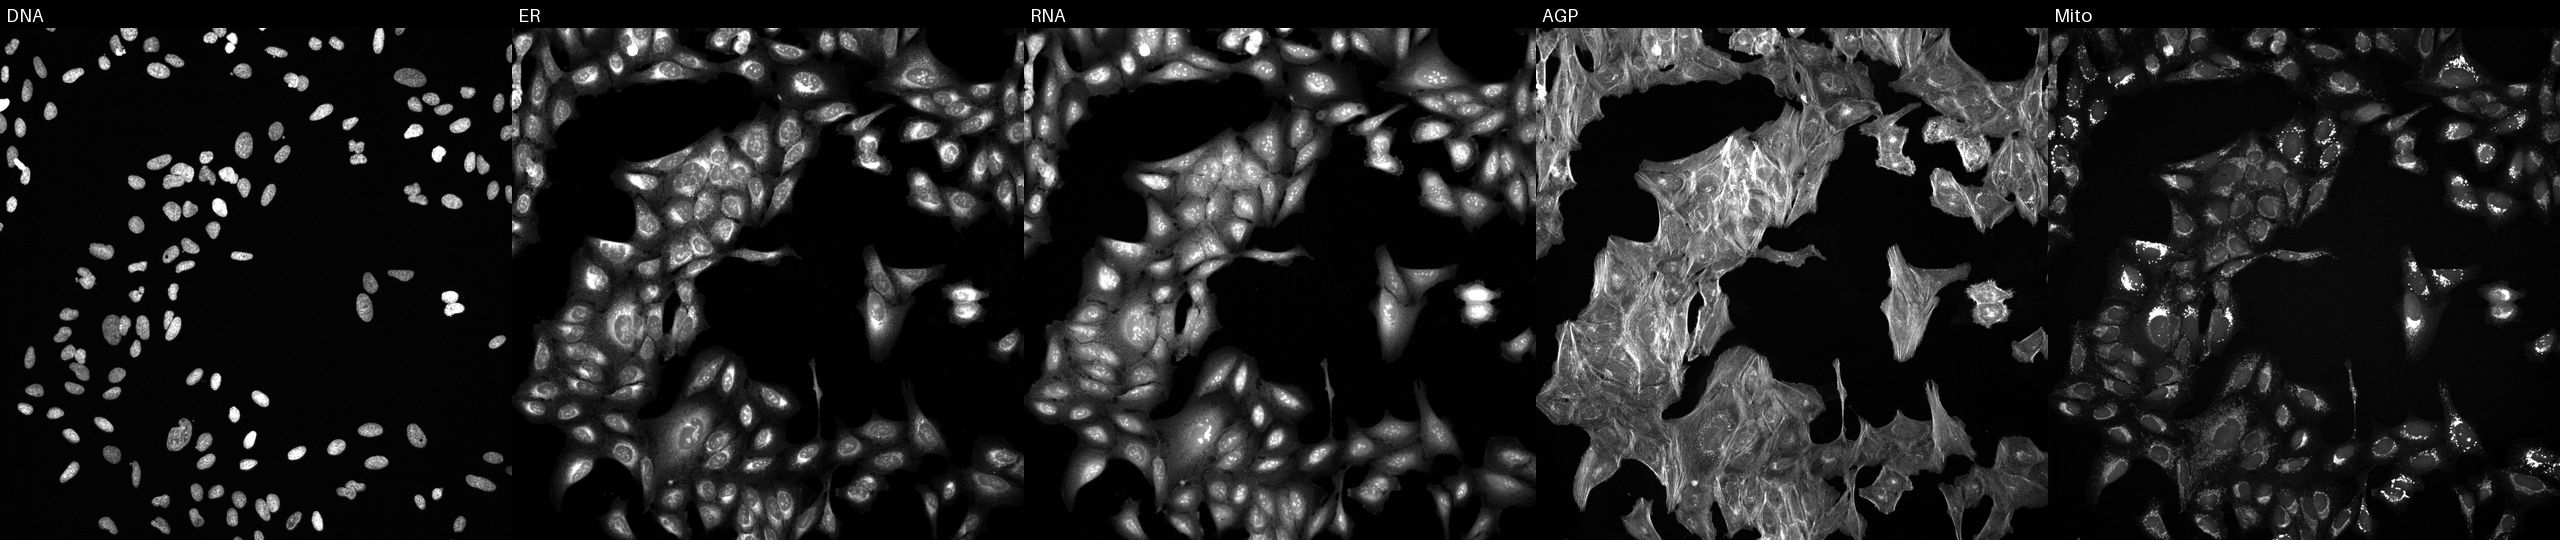
Five-channel Cell Painting image of U2OS cells treated with a small-molecule compound (InChIKey RAHBGWKEPAQNFF-UHFFFAOYSA-N). Channels (left→right): DNA (nuclei); ER (endoplasmic reticulum); RNA (nucleoli and cytoplasmic RNA); AGP (actin cytoskeleton, Golgi, and plasma membrane); Mito (mitochondria).